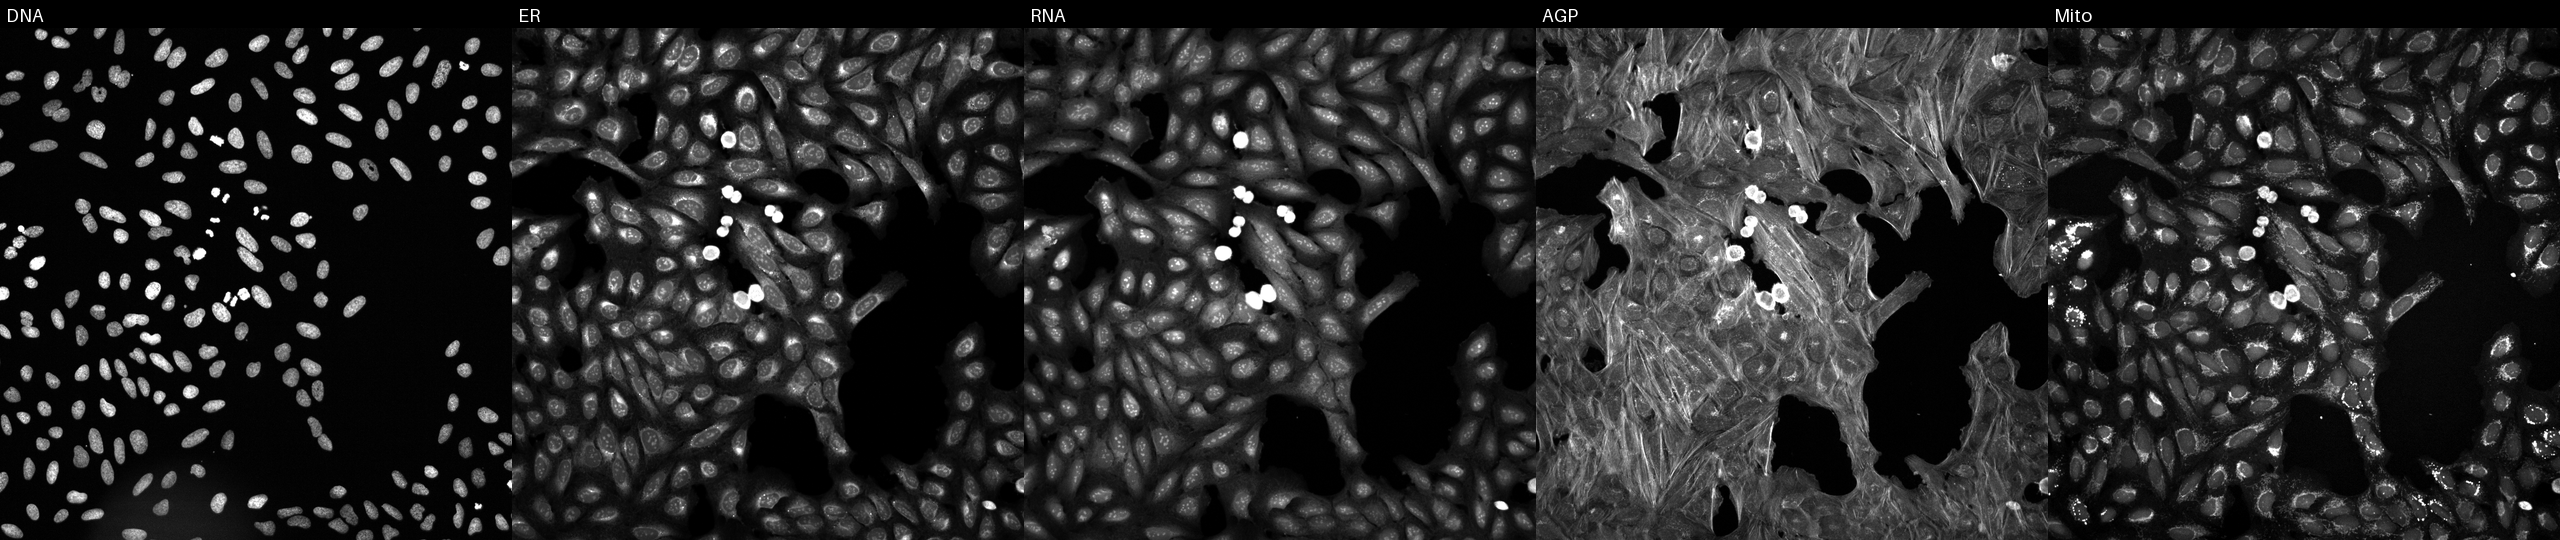
U2OS cells, Cell Painting assay, exposed to the positive-control compound quinidine (JUMP id JCP2022_050797). Panels show, left to right, DNA, ER, RNA, AGP, and Mito. Each panel is percentile-stretched 16-bit fluorescence. Source 6, plate 110000293083, well K24.